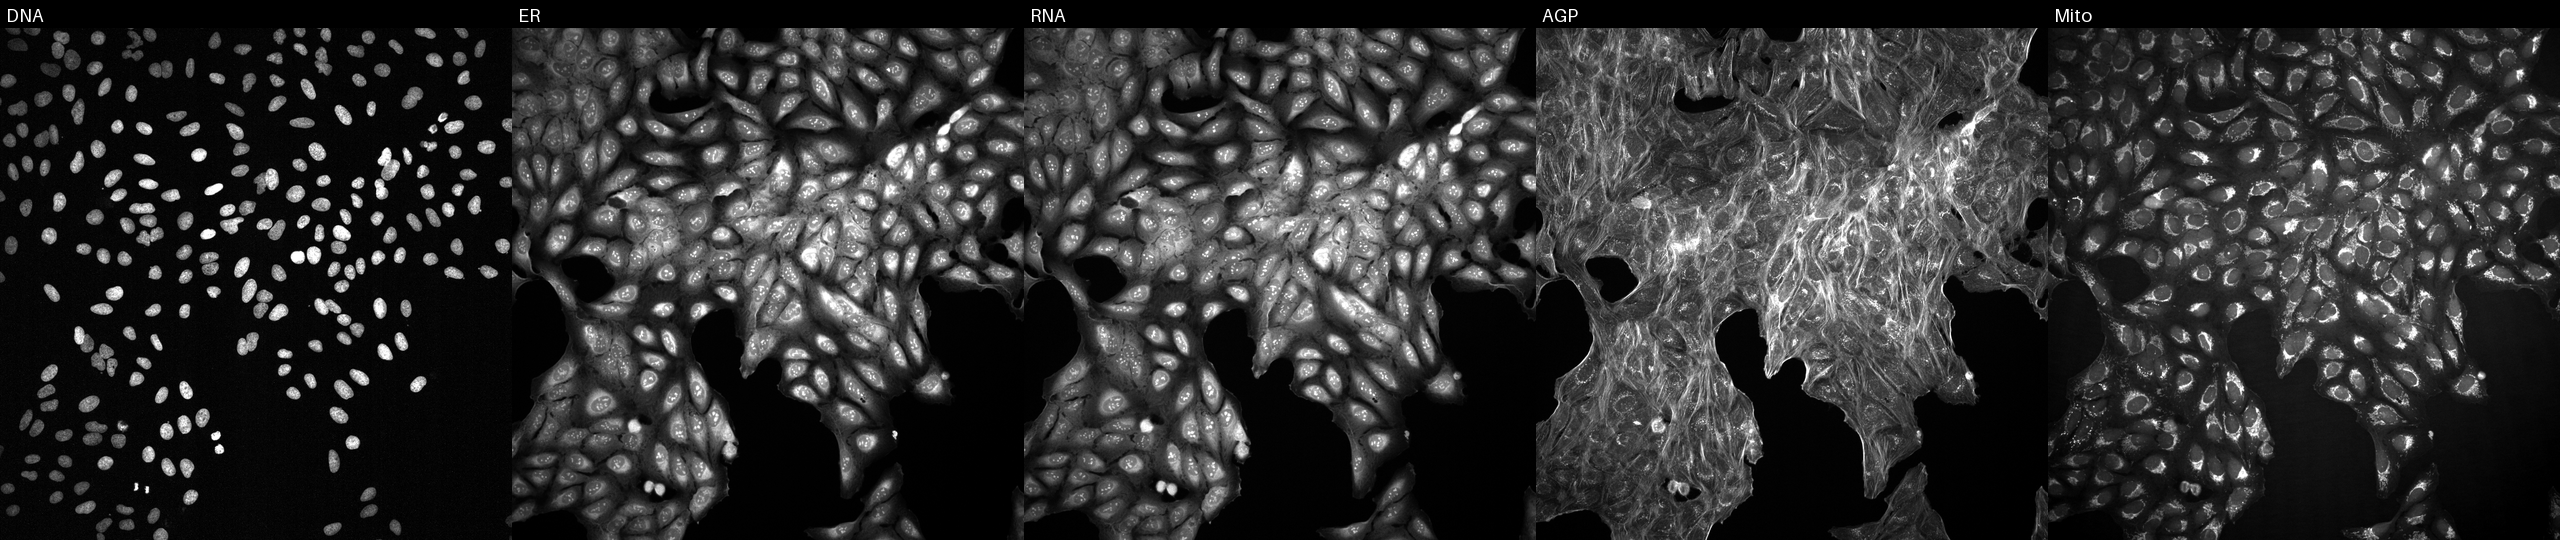
JUMP Cell Painting — TARGET2 plate. U2OS cells perturbed with a small-molecule compound (InChIKey GCUCIFQCGJIRNT-UHFFFAOYSA-N) (JUMP id JCP2022_024601). Panels show, left to right, DNA, ER, RNA, AGP, and Mito. Source 2, plate 1053600674, well C07.